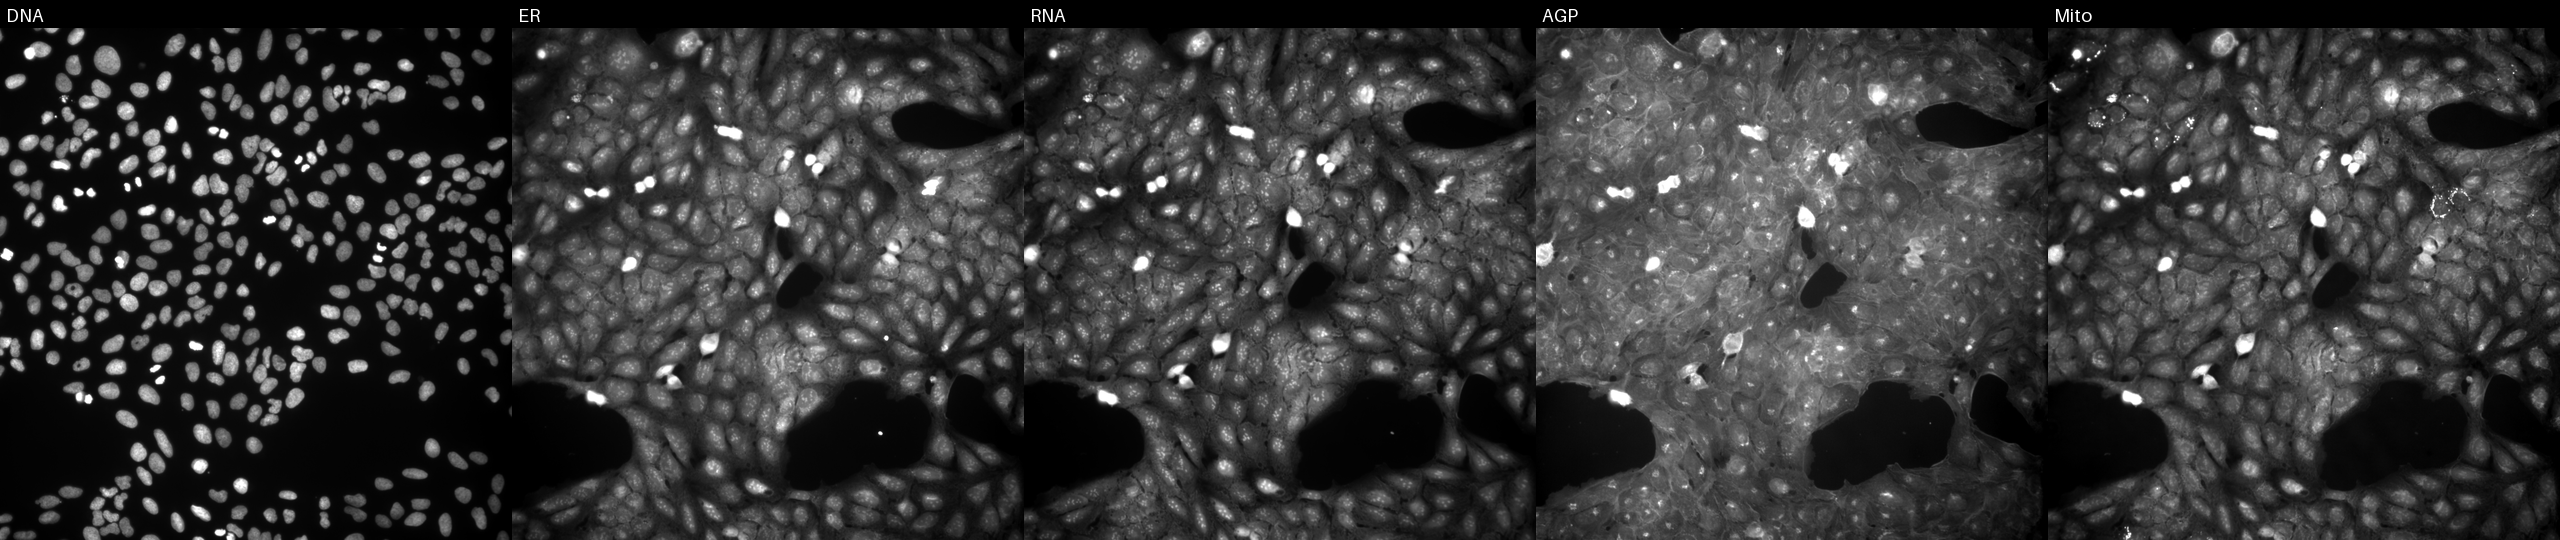
Five-channel Cell Painting image of U2OS cells perturbed with a small-molecule compound (InChIKey ZAIWKHTXNIGHQA-UHFFFAOYSA-N). Channels (left→right): DNA, ER, RNA, AGP, and Mito.